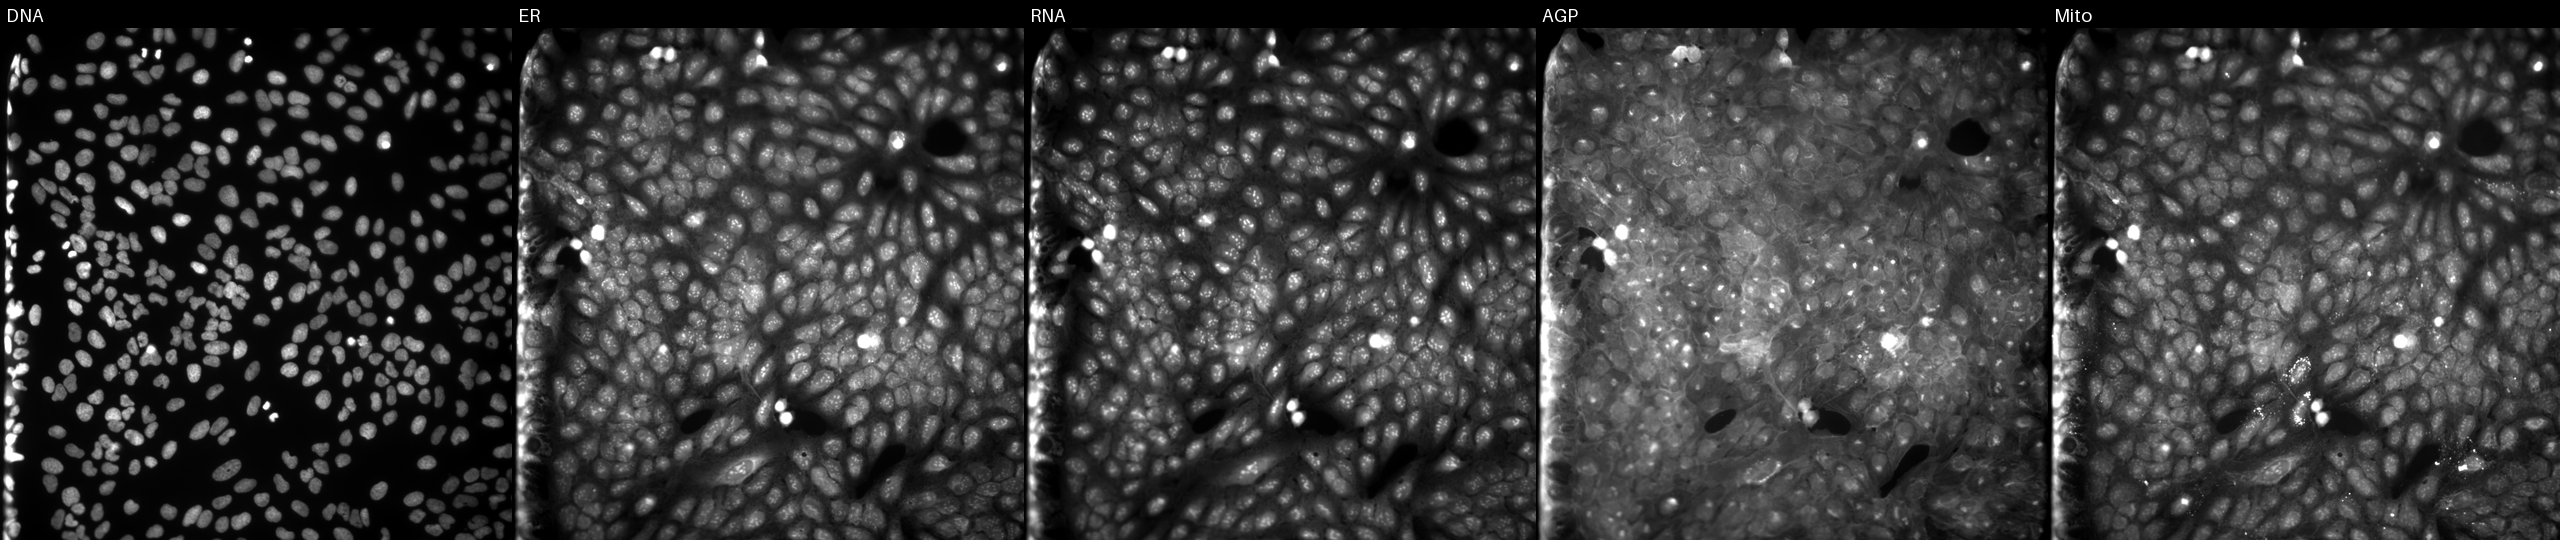
Panels show, left to right, DNA, ER, RNA, AGP, and Mito. U2OS osteosarcoma cells treated with DMSO vehicle only (negative control) (JUMP id JCP2022_033924). Cell Painting assay, JUMP-CP dataset.